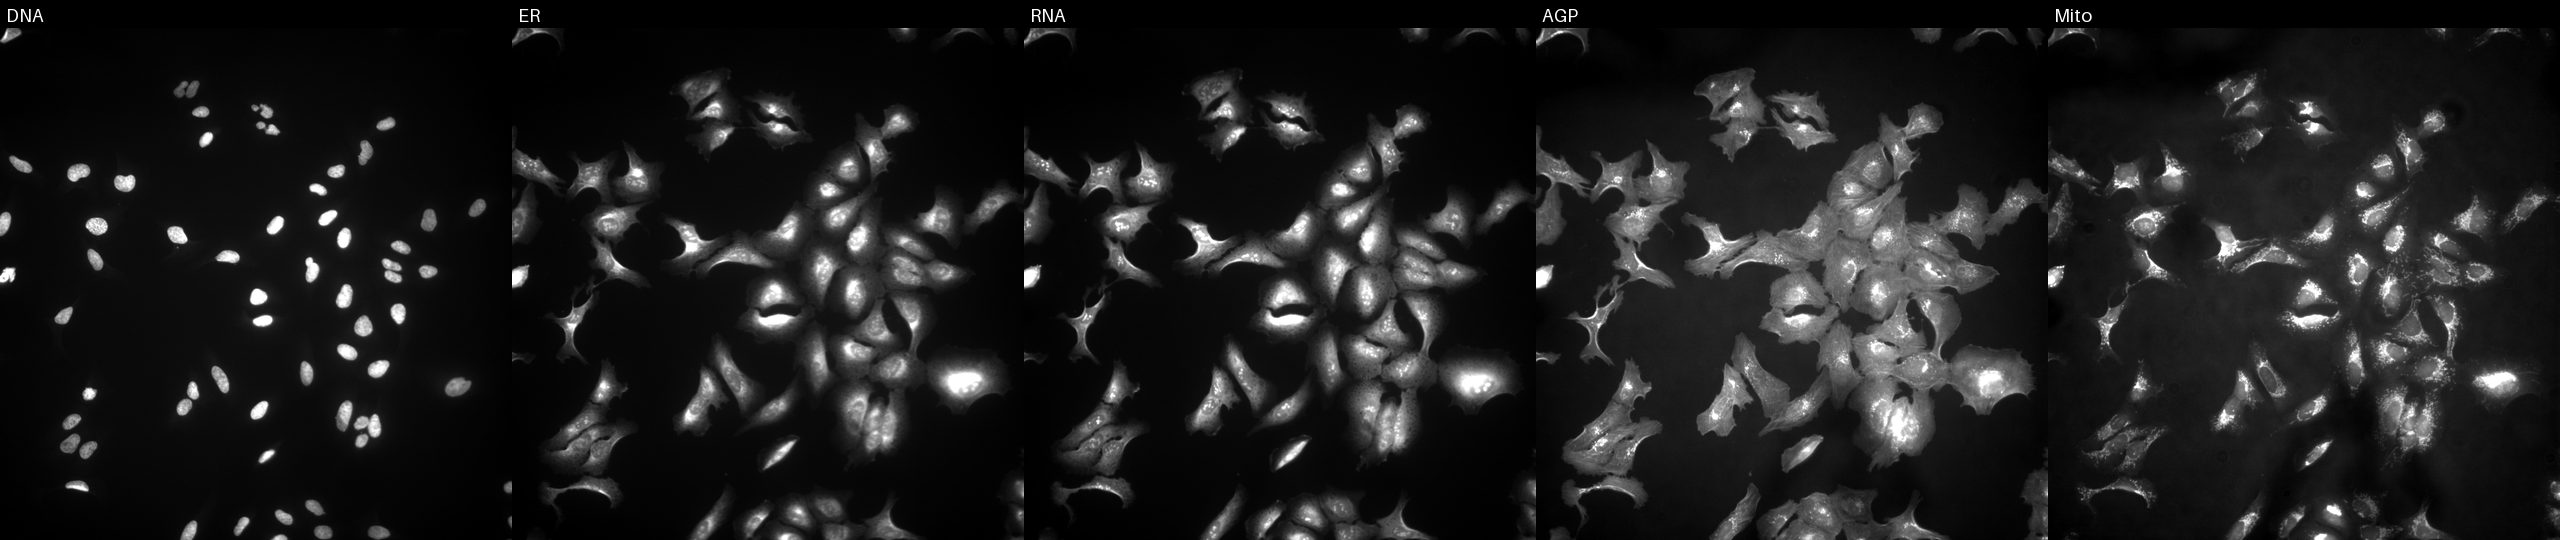
This image strip shows the five Cell Painting channels for a single field of U2OS cells expressing eGFP (ORF positive control). Channels (left→right): Hoechst 33342, concanavalin A, SYTO 14, phalloidin and WGA, MitoTracker.